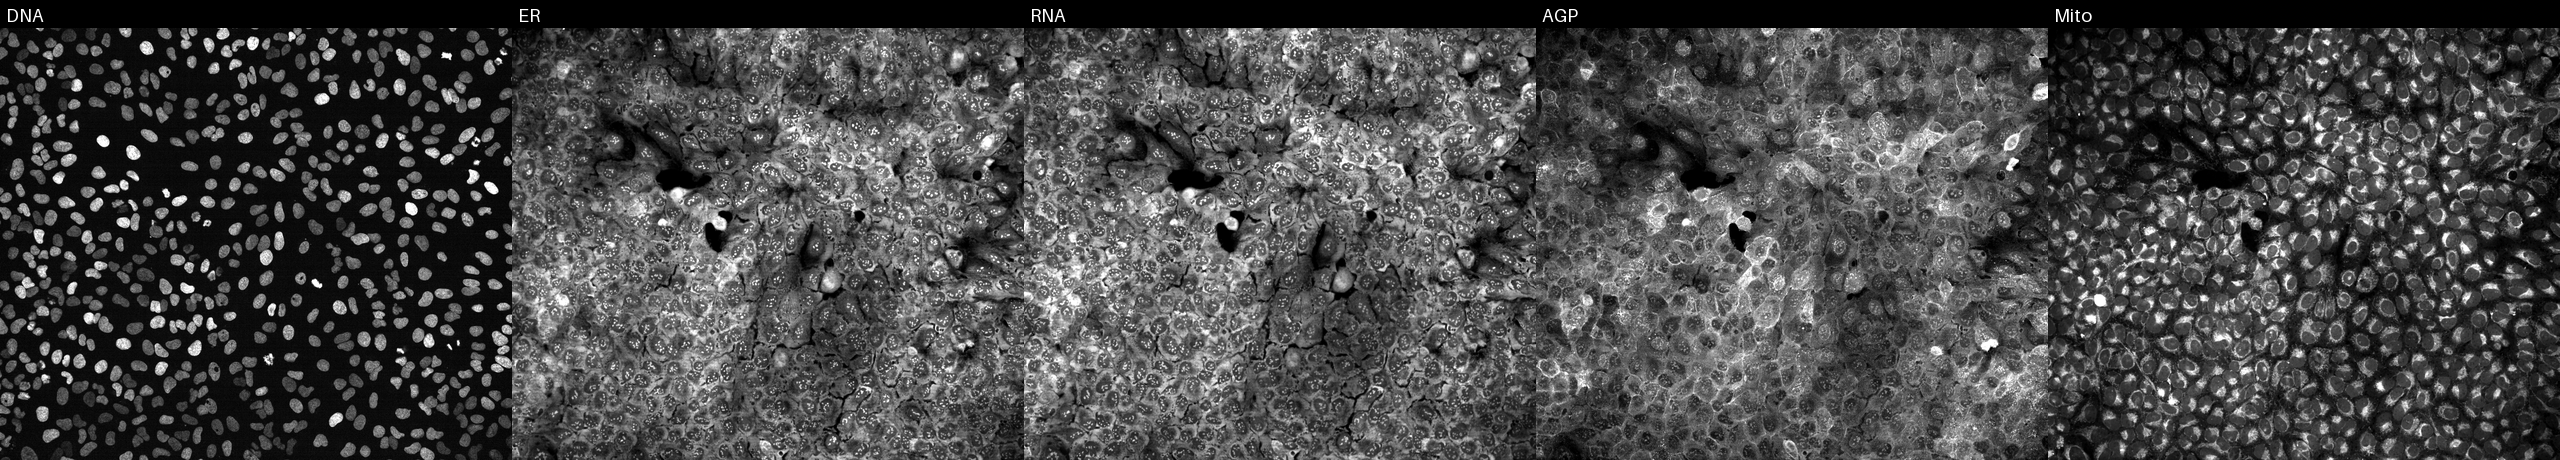
U2OS cells, Cell Painting assay, exposed to the positive-control compound aloxistatin (JUMP id JCP2022_085227). The five panels, left to right, show DNA, ER, RNA, AGP, and Mito. Each panel is percentile-stretched 16-bit fluorescence.